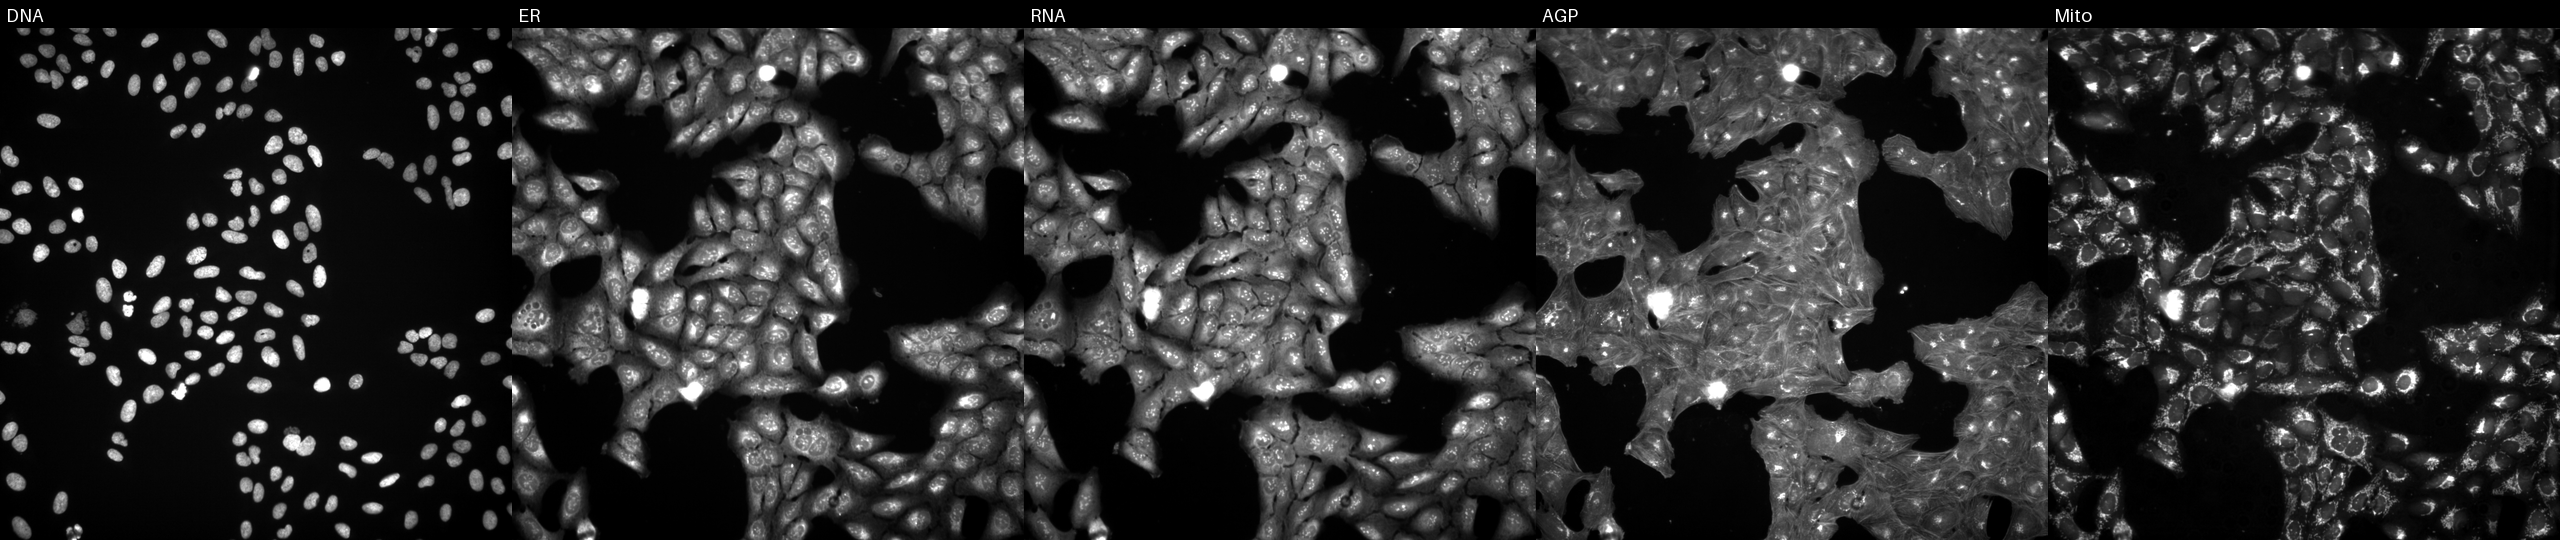
High-content fluorescence microscopy (Cell Painting). Cell line: U2OS. Perturbation: treated with a small-molecule compound (InChIKey CNMKNAMYLNFQNZ-UHFFFAOYSA-N). From left to right: Hoechst 33342, concanavalin A, SYTO 14, phalloidin and WGA, MitoTracker.